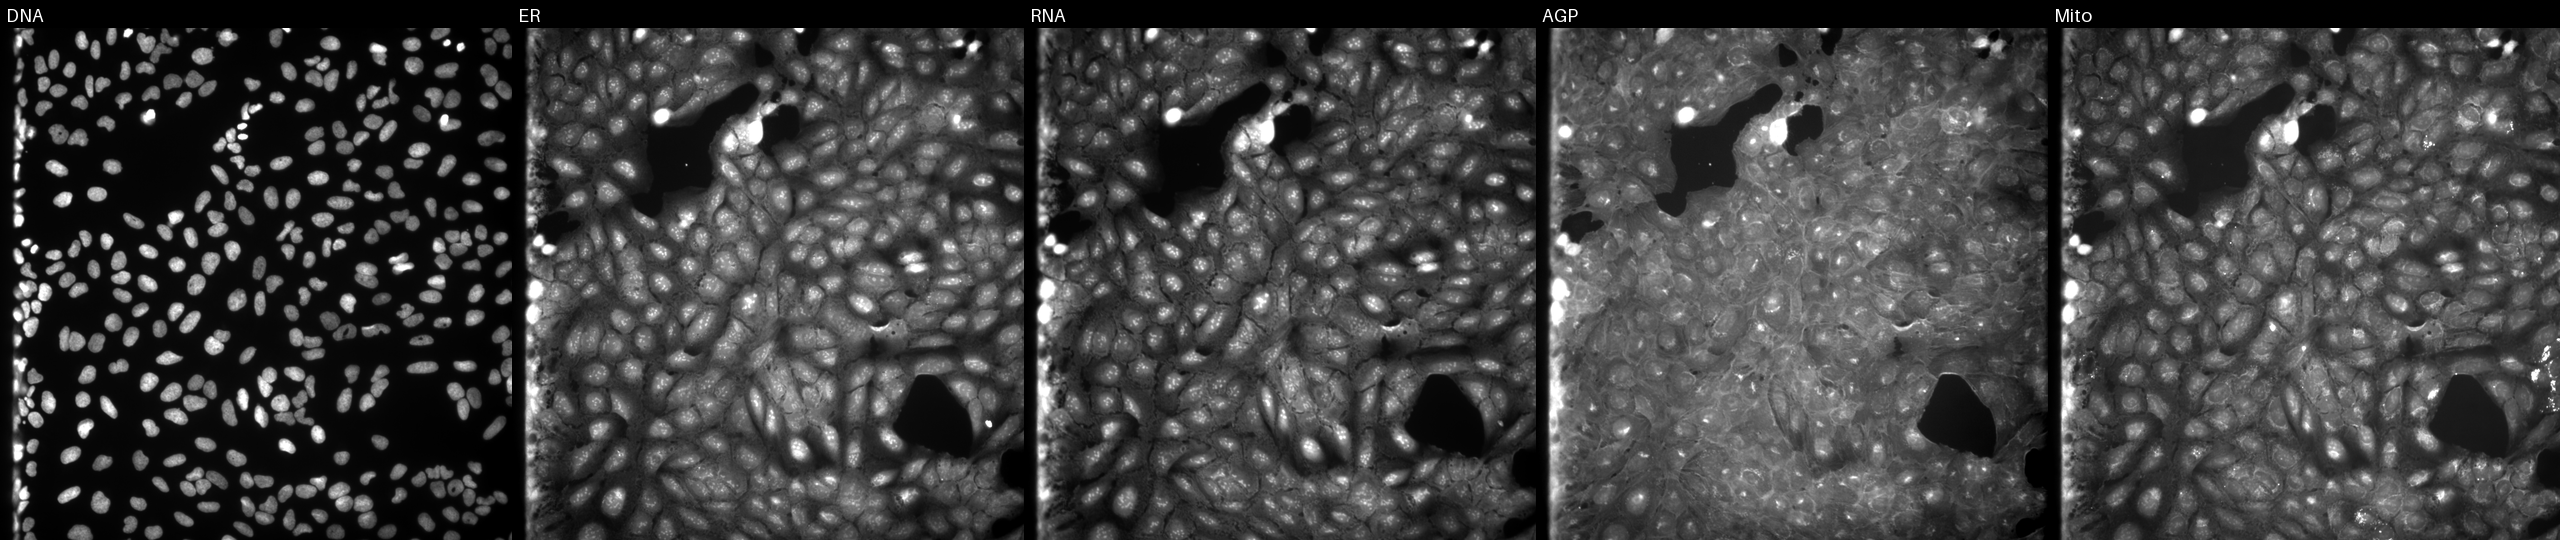
From left to right: DNA, ER, RNA, AGP, and Mito. U2OS osteosarcoma cells perturbed with a small-molecule compound (InChIKey PXPASPJHPQXWFE-UHFFFAOYSA-N) (JUMP id JCP2022_071631). Cell Painting assay, JUMP-CP dataset.